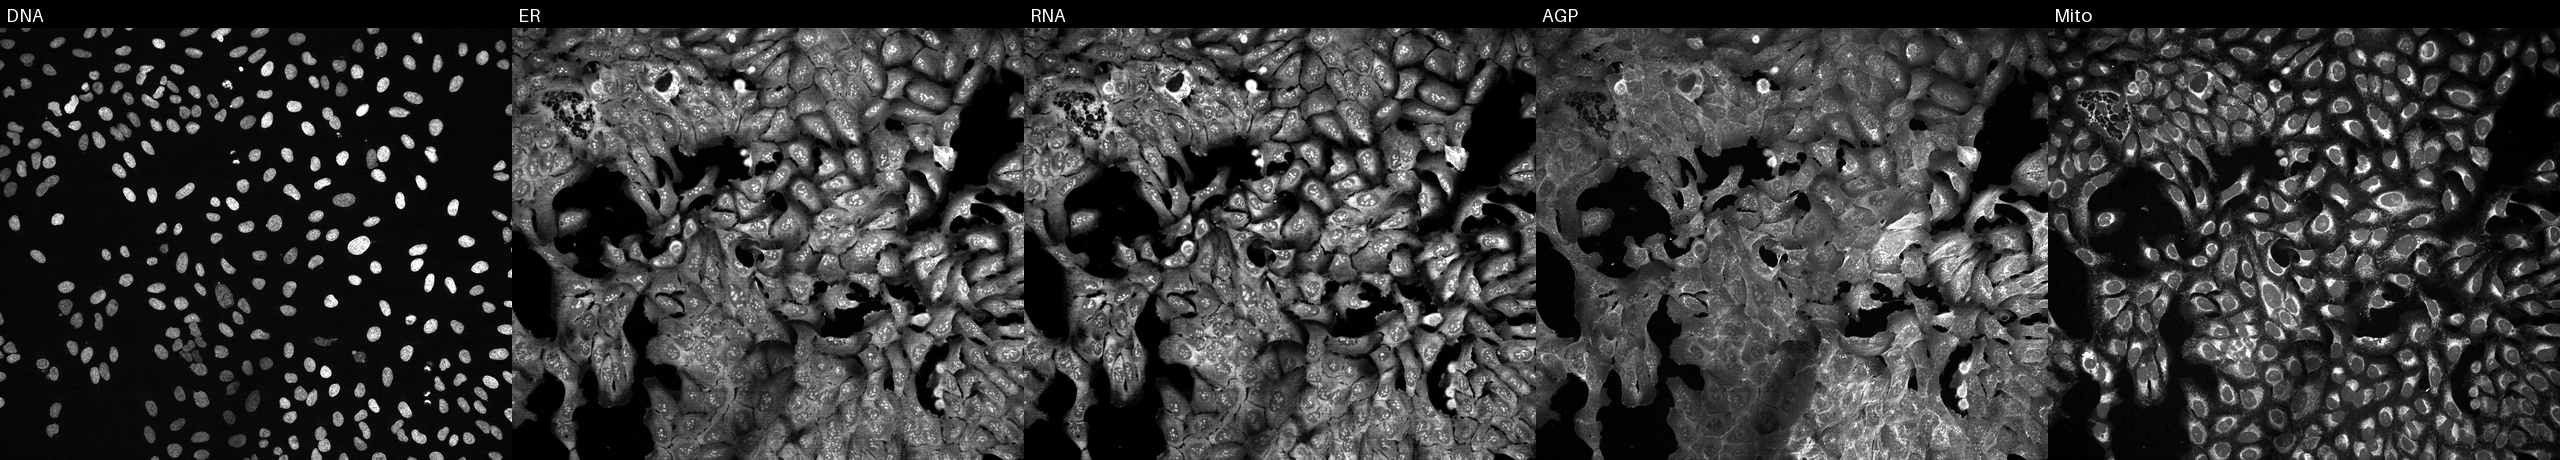
U2OS cells, Cell Painting assay, CRISPR-edited to disrupt ZNF711. Channels (left→right): DNA (nuclei); ER (endoplasmic reticulum); RNA (nucleoli and cytoplasmic RNA); AGP (actin cytoskeleton, Golgi, and plasma membrane); Mito (mitochondria). Each panel is percentile-stretched 16-bit fluorescence. Source 13, plate CP-CC9-R6-19, well H08.